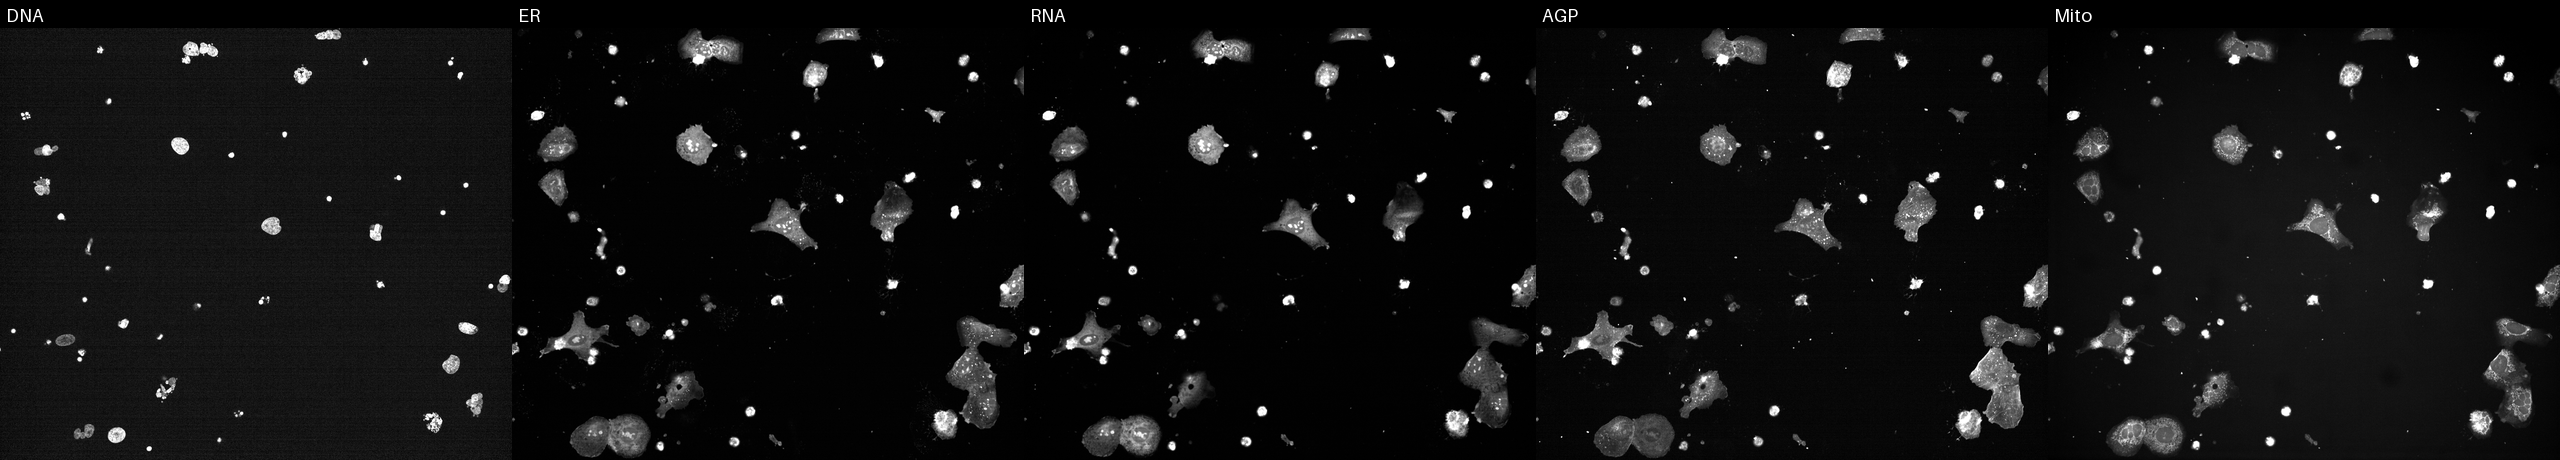
Channels (left→right): DNA, ER, RNA, AGP, and Mito. U2OS osteosarcoma cells treated with a small-molecule compound (InChIKey VSVFLGPUZJTBSD-UHFFFAOYSA-N) [SMILES: COc1cc(OC)c(C=CS(=O)(=O)Cc2ccc(OC)c(O[PH](=O)(=O)O)c2)c(OC)c1]. Cell Painting assay, JUMP-CP dataset. Source 7, plate CP3-SC1-25, well D02.